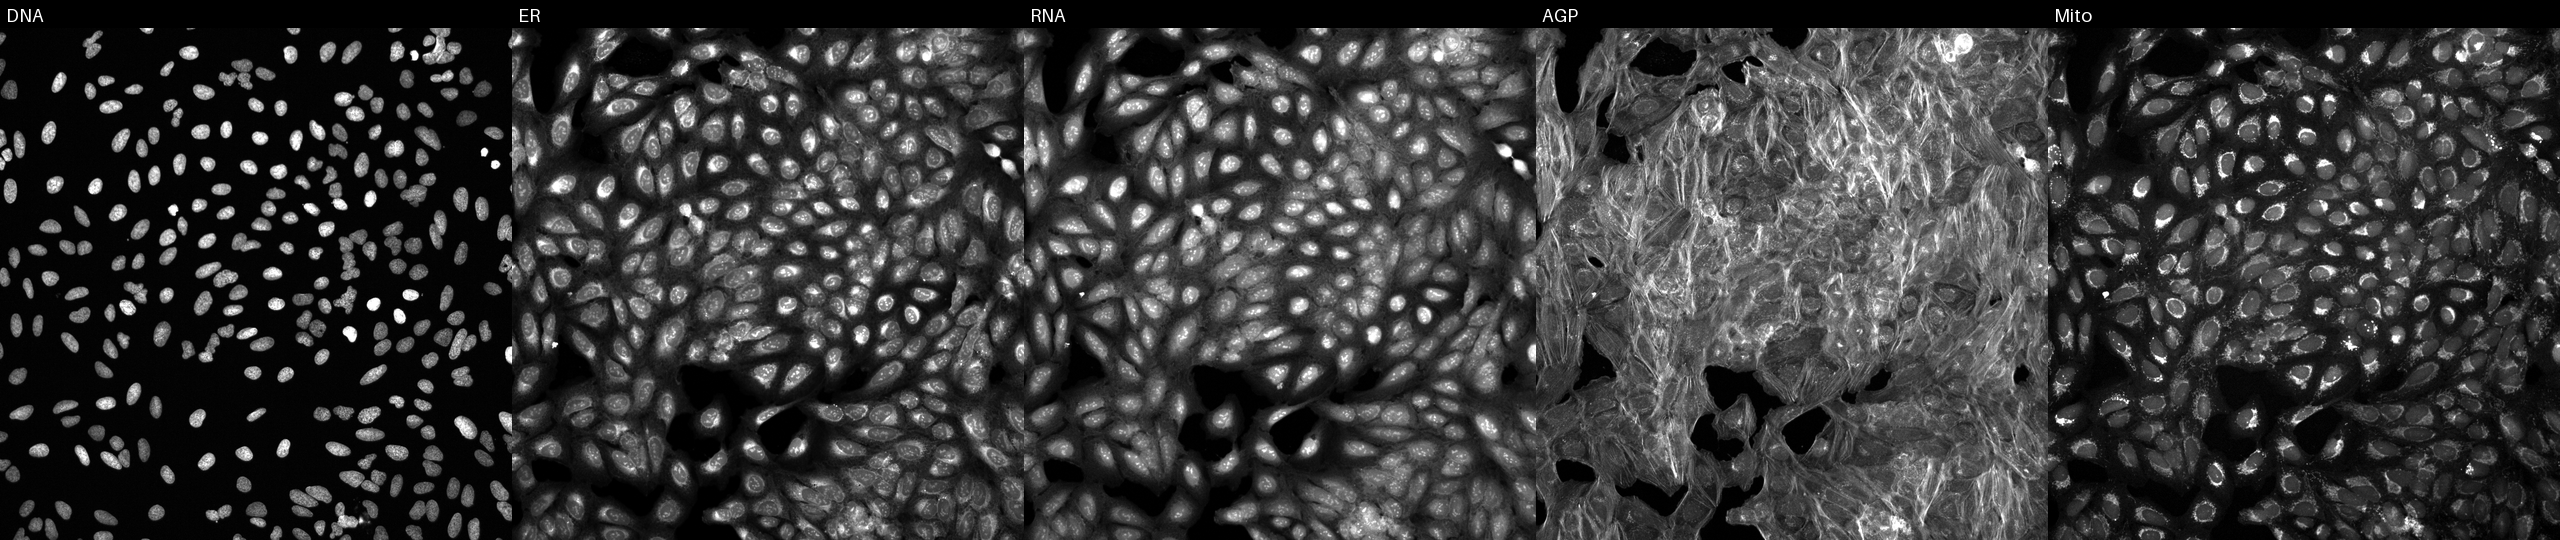
U2OS cells, Cell Painting assay, treated with a small-molecule compound (JUMP id JCP2022_043531). Channels (left→right): DNA (nuclei); ER (endoplasmic reticulum); RNA (nucleoli and cytoplasmic RNA); AGP (actin cytoskeleton, Golgi, and plasma membrane); Mito (mitochondria). Each panel is percentile-stretched 16-bit fluorescence.